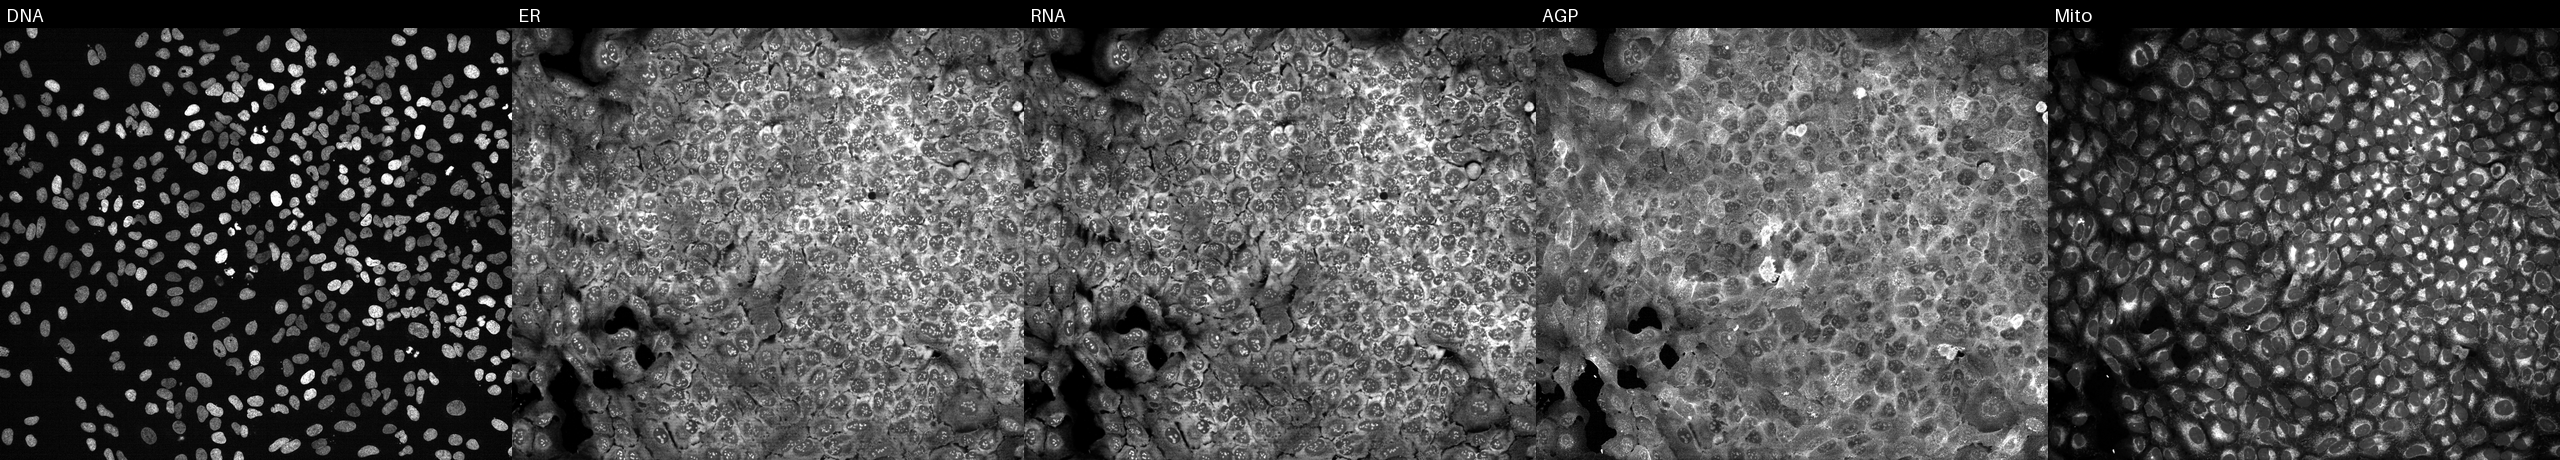
U2OS cells, Cell Painting assay, with KRAS knocked out by CRISPR (JUMP id JCP2022_803753). The five panels, left to right, show DNA (nuclei); ER (endoplasmic reticulum); RNA (nucleoli and cytoplasmic RNA); AGP (actin cytoskeleton, Golgi, and plasma membrane); Mito (mitochondria). Each panel is percentile-stretched 16-bit fluorescence.